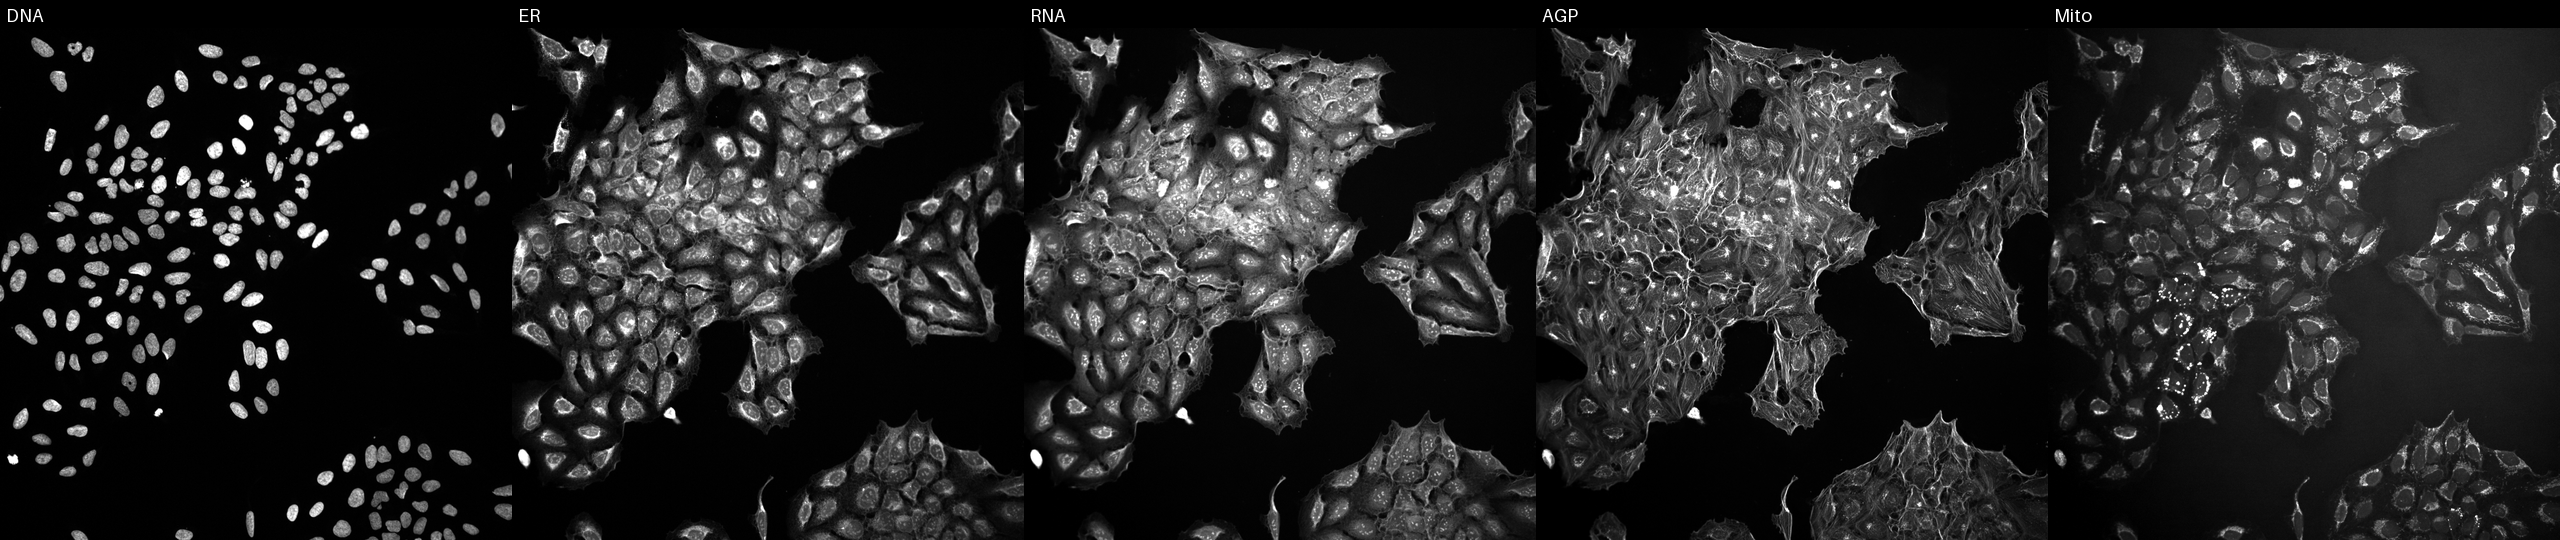
U2OS cells, Cell Painting assay, untreated (empty-well control). Panels show, left to right, DNA (nuclei); ER (endoplasmic reticulum); RNA (nucleoli and cytoplasmic RNA); AGP (actin cytoskeleton, Golgi, and plasma membrane); Mito (mitochondria). Each panel is percentile-stretched 16-bit fluorescence. Source 10, plate Dest210531-152324, well K17.